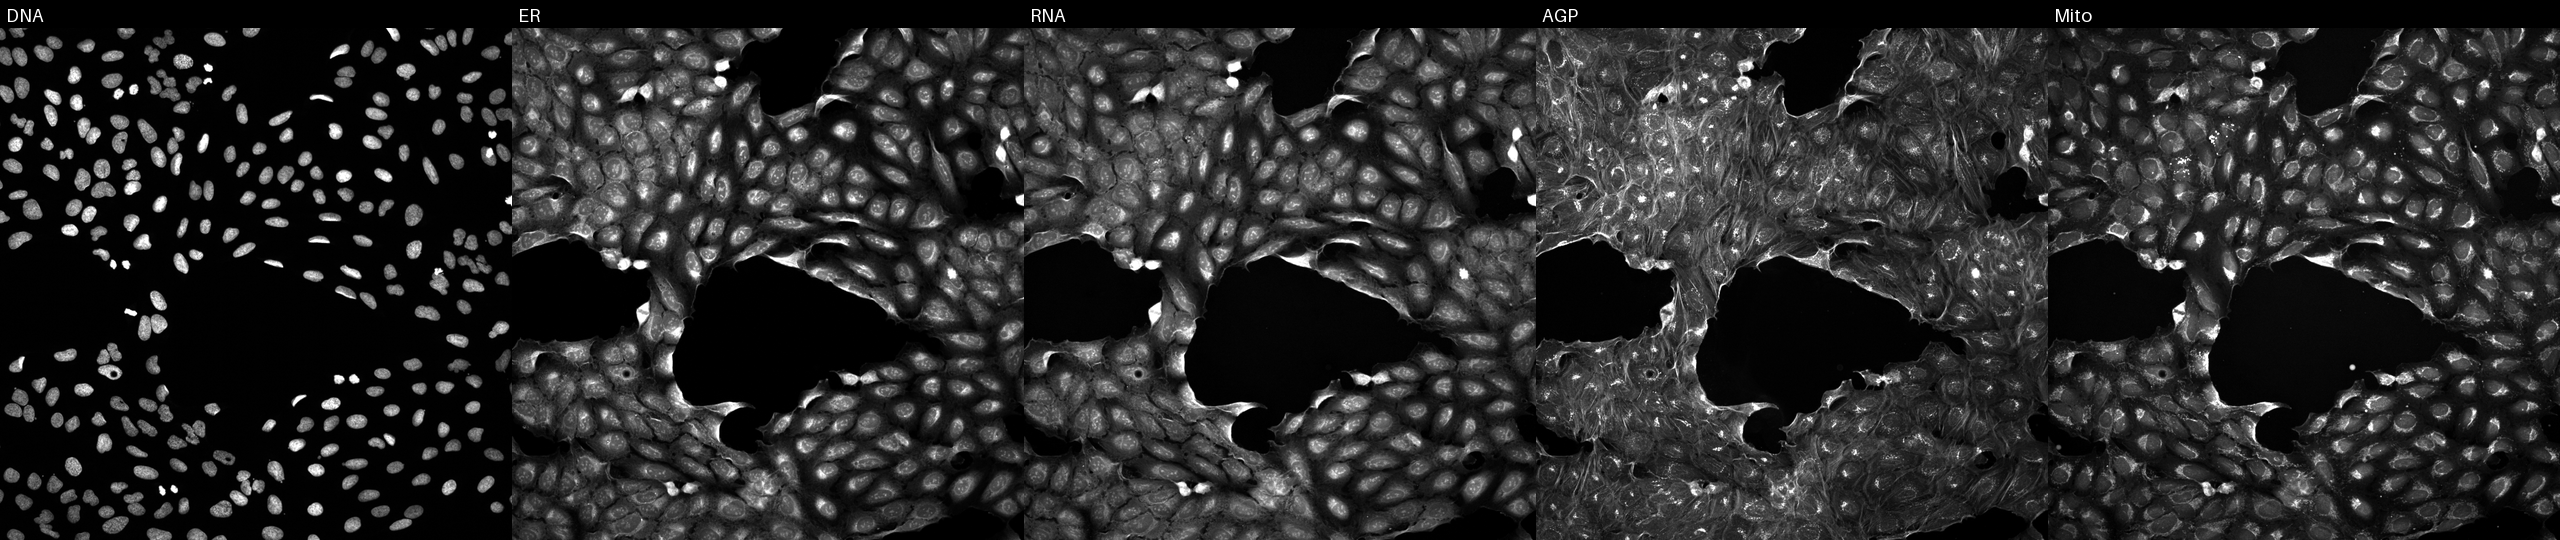
Five-channel Cell Painting image of U2OS cells perturbed with a small-molecule compound (InChIKey PHSPJQZRQAJPPF-UHFFFAOYSA-N). Channels (left→right): Hoechst 33342, concanavalin A, SYTO 14, phalloidin and WGA, MitoTracker. Source 5, plate ACPJUM051, well B23.